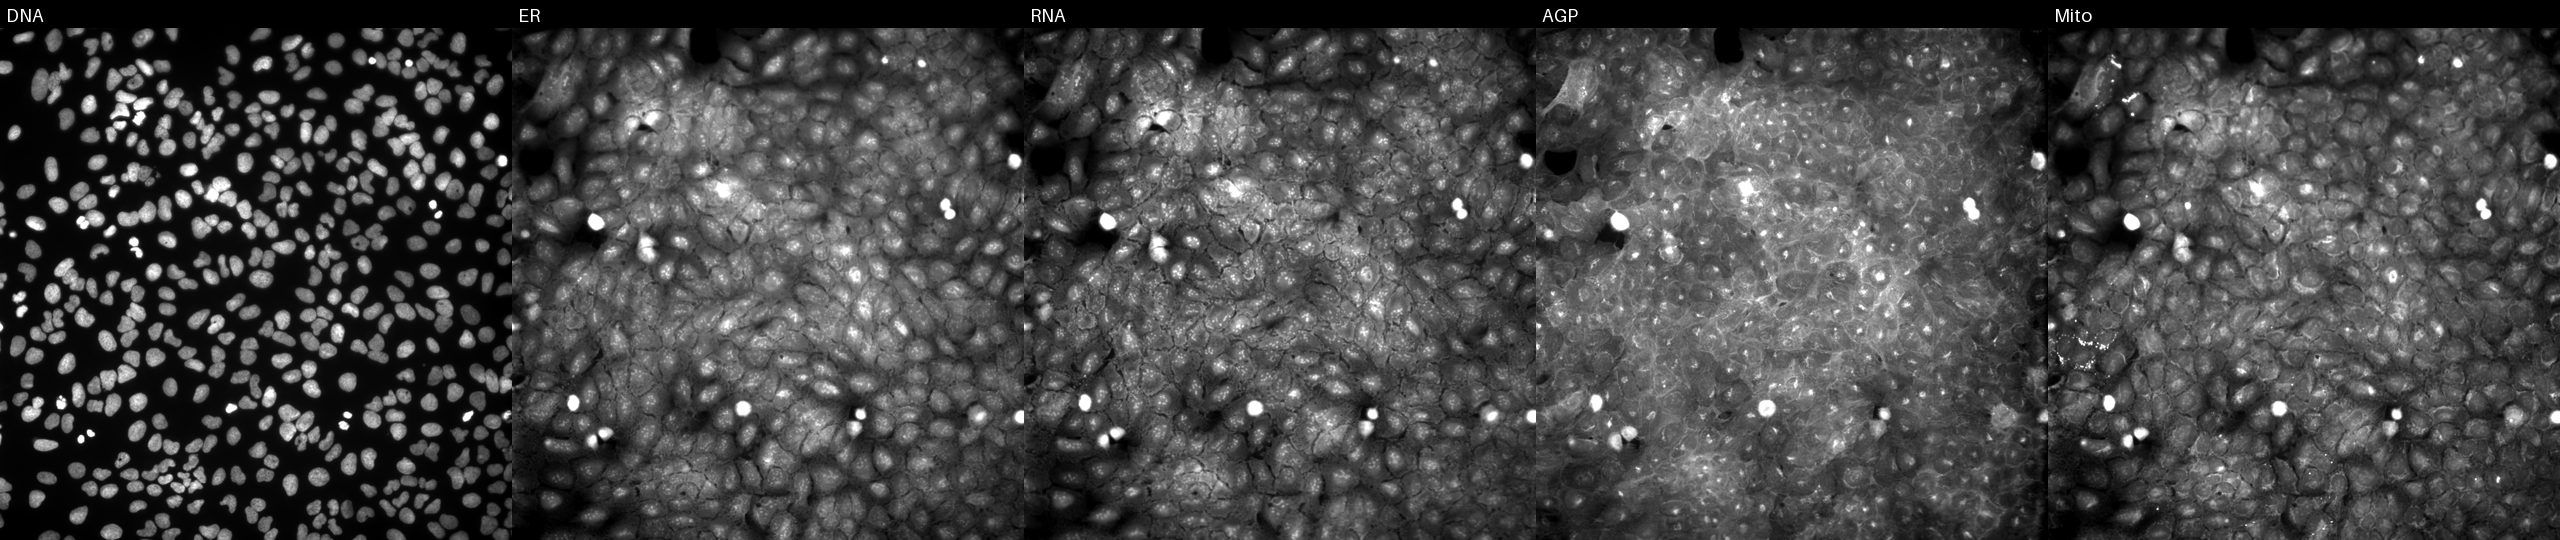
High-content fluorescence microscopy (Cell Painting). Cell line: U2OS. Perturbation: treated with aloxistatin (positive-control compound). Panels show, left to right, DNA, ER, RNA, AGP, and Mito.